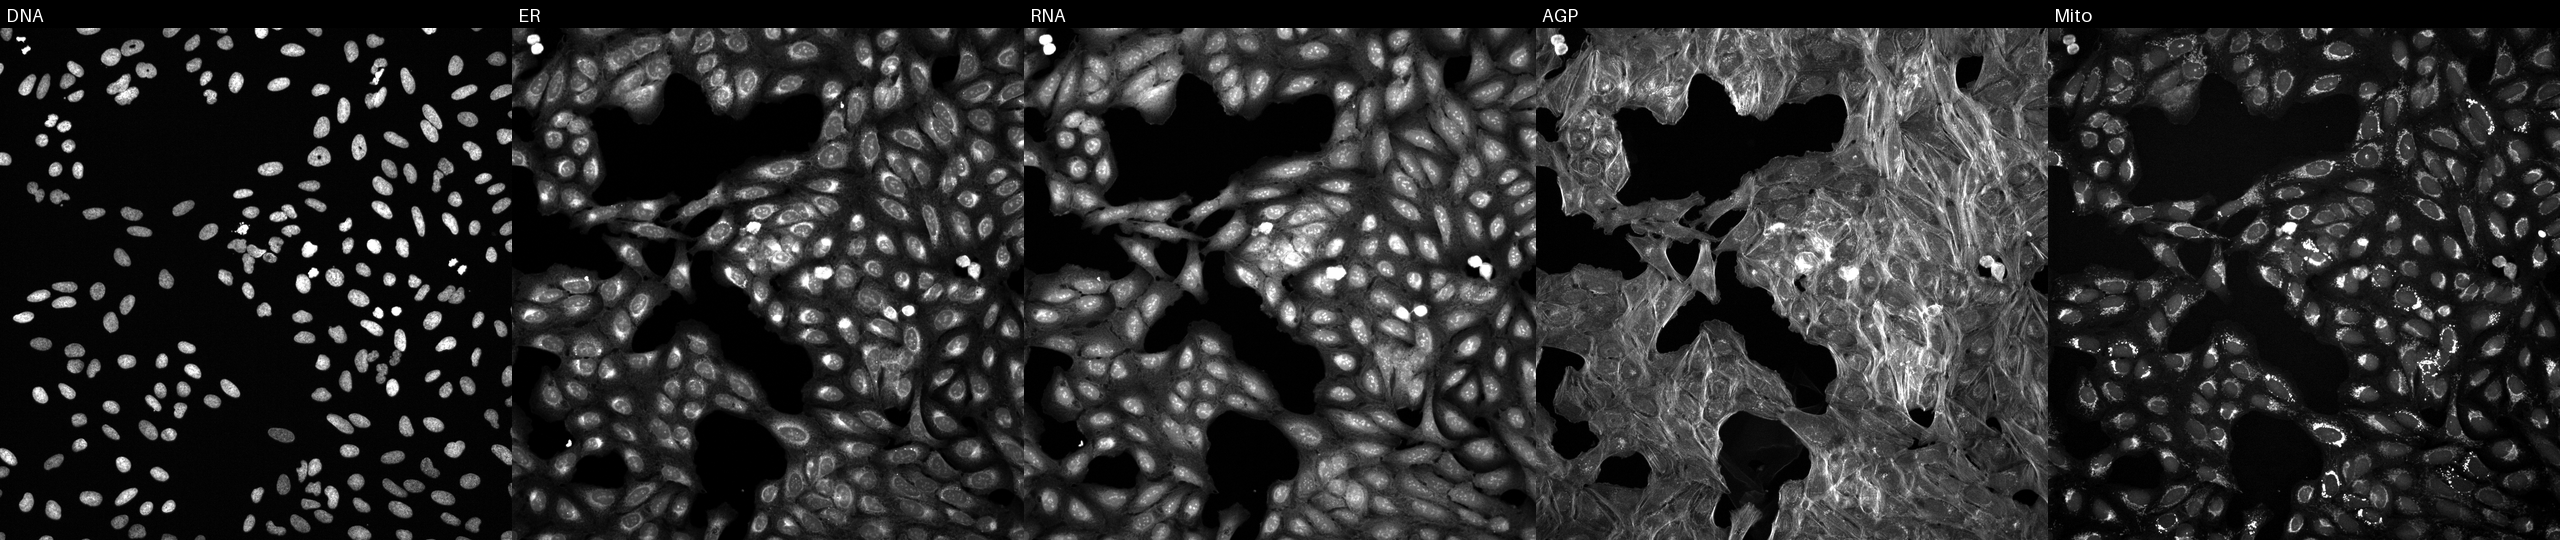
The five panels, left to right, show Hoechst 33342, concanavalin A, SYTO 14, phalloidin and WGA, MitoTracker. U2OS osteosarcoma cells treated with a small-molecule compound (InChIKey LLADGVHHIJZLEM-UHFFFAOYSA-N) (JUMP id JCP2022_050100). Cell Painting assay, JUMP-CP dataset. Source 6, plate 110000293082, well F11.